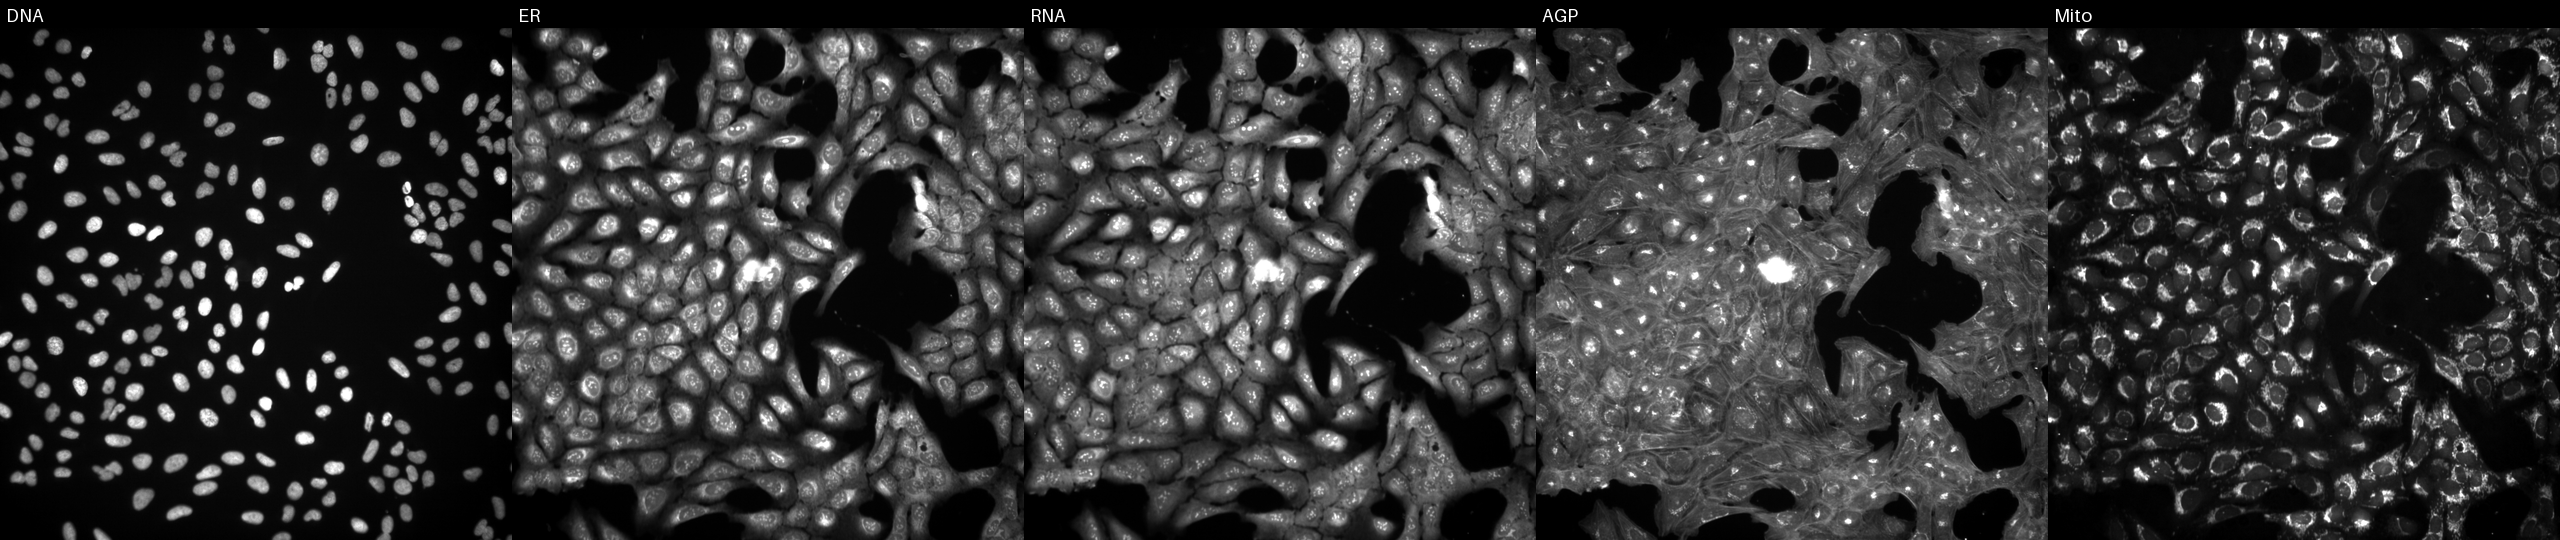
Panels show, left to right, DNA (nuclei); ER (endoplasmic reticulum); RNA (nucleoli and cytoplasmic RNA); AGP (actin cytoskeleton, Golgi, and plasma membrane); Mito (mitochondria). U2OS osteosarcoma cells perturbed with a small-molecule compound (InChIKey IGDJYTKBZXPRFS-UHFFFAOYSA-N). Cell Painting assay, JUMP-CP dataset. Source 3, plate BR5867a3, well I22.